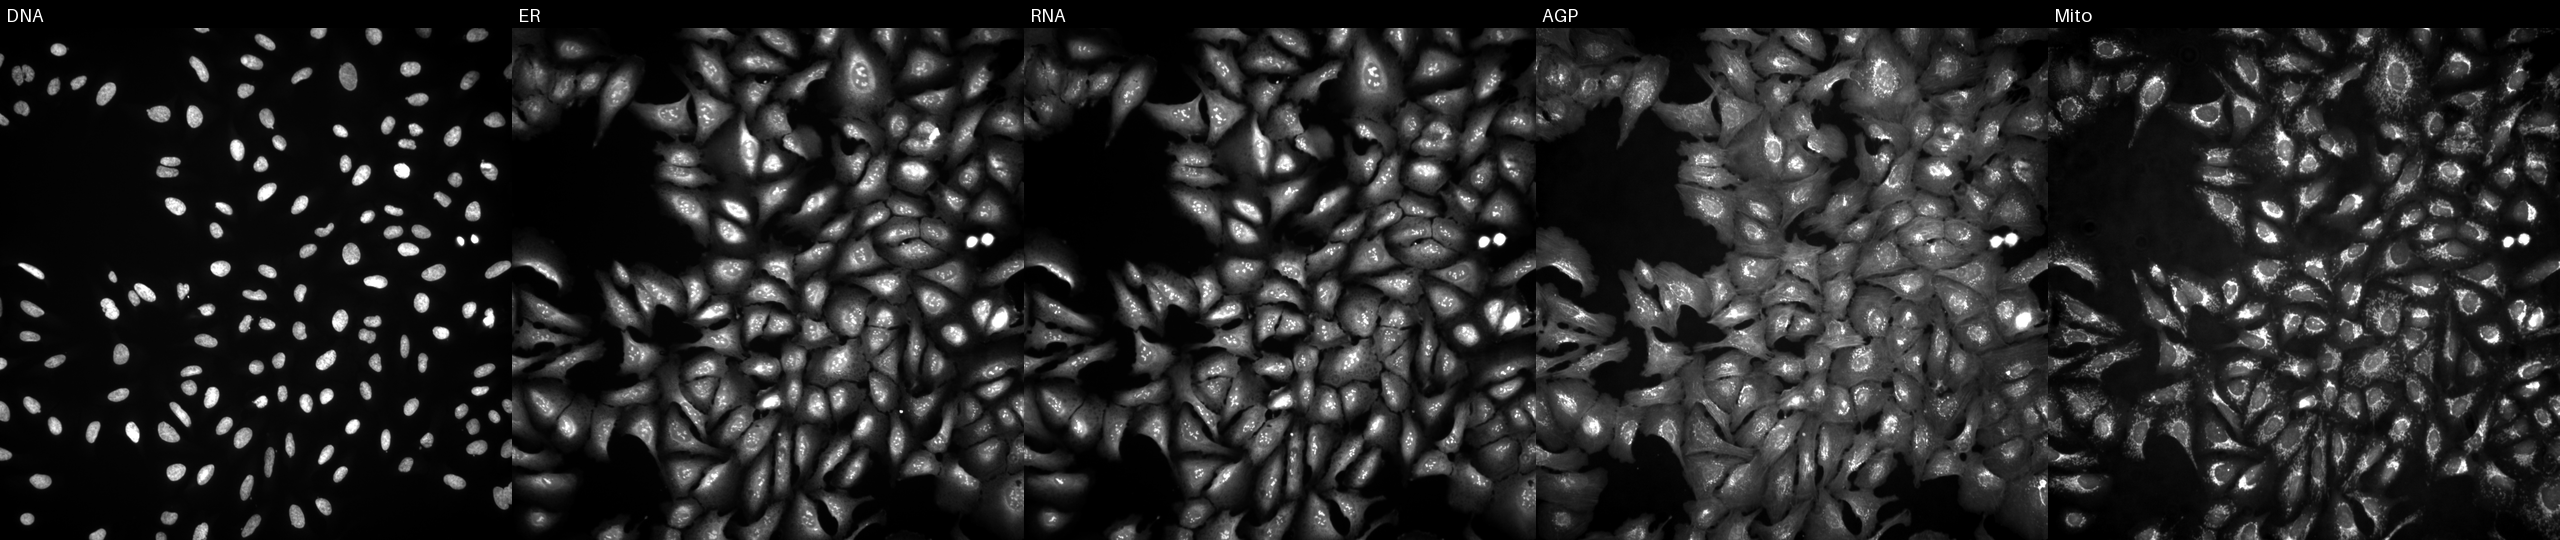
U2OS cells, Cell Painting assay, transduced with an ORF construct for CTNNA2 (JUMP id JCP2022_905671). From left to right: DNA (nuclei); ER (endoplasmic reticulum); RNA (nucleoli and cytoplasmic RNA); AGP (actin cytoskeleton, Golgi, and plasma membrane); Mito (mitochondria). Each panel is percentile-stretched 16-bit fluorescence.